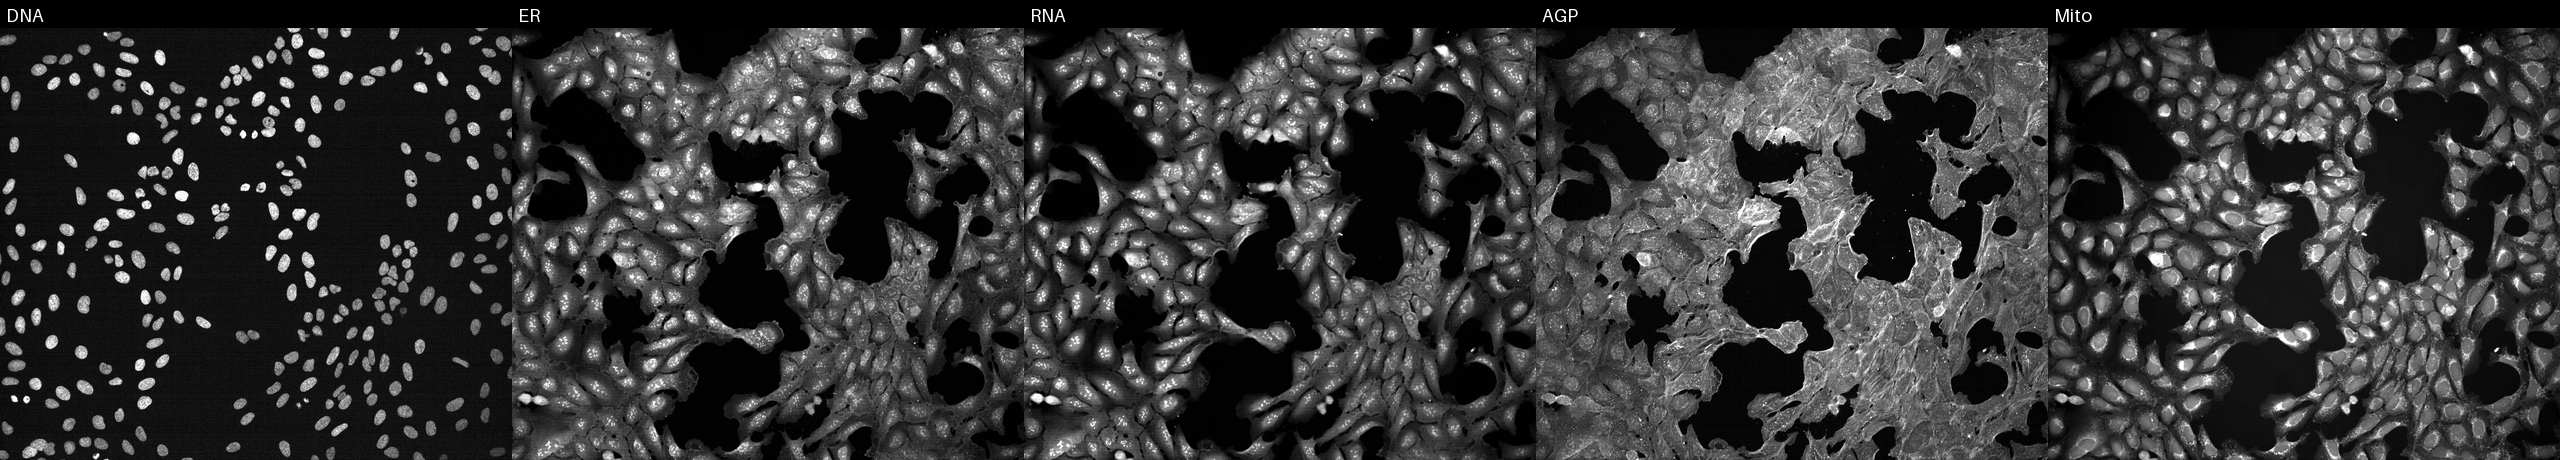
High-content fluorescence microscopy (Cell Painting). Cell line: U2OS. Perturbation: exposed to a small-molecule compound [SMILES: CCN(CC)CCOC(=O)c1ccc(N)cc1] (JUMP id JCP2022_053734). Channels (left→right): DNA, ER, RNA, AGP, and Mito.